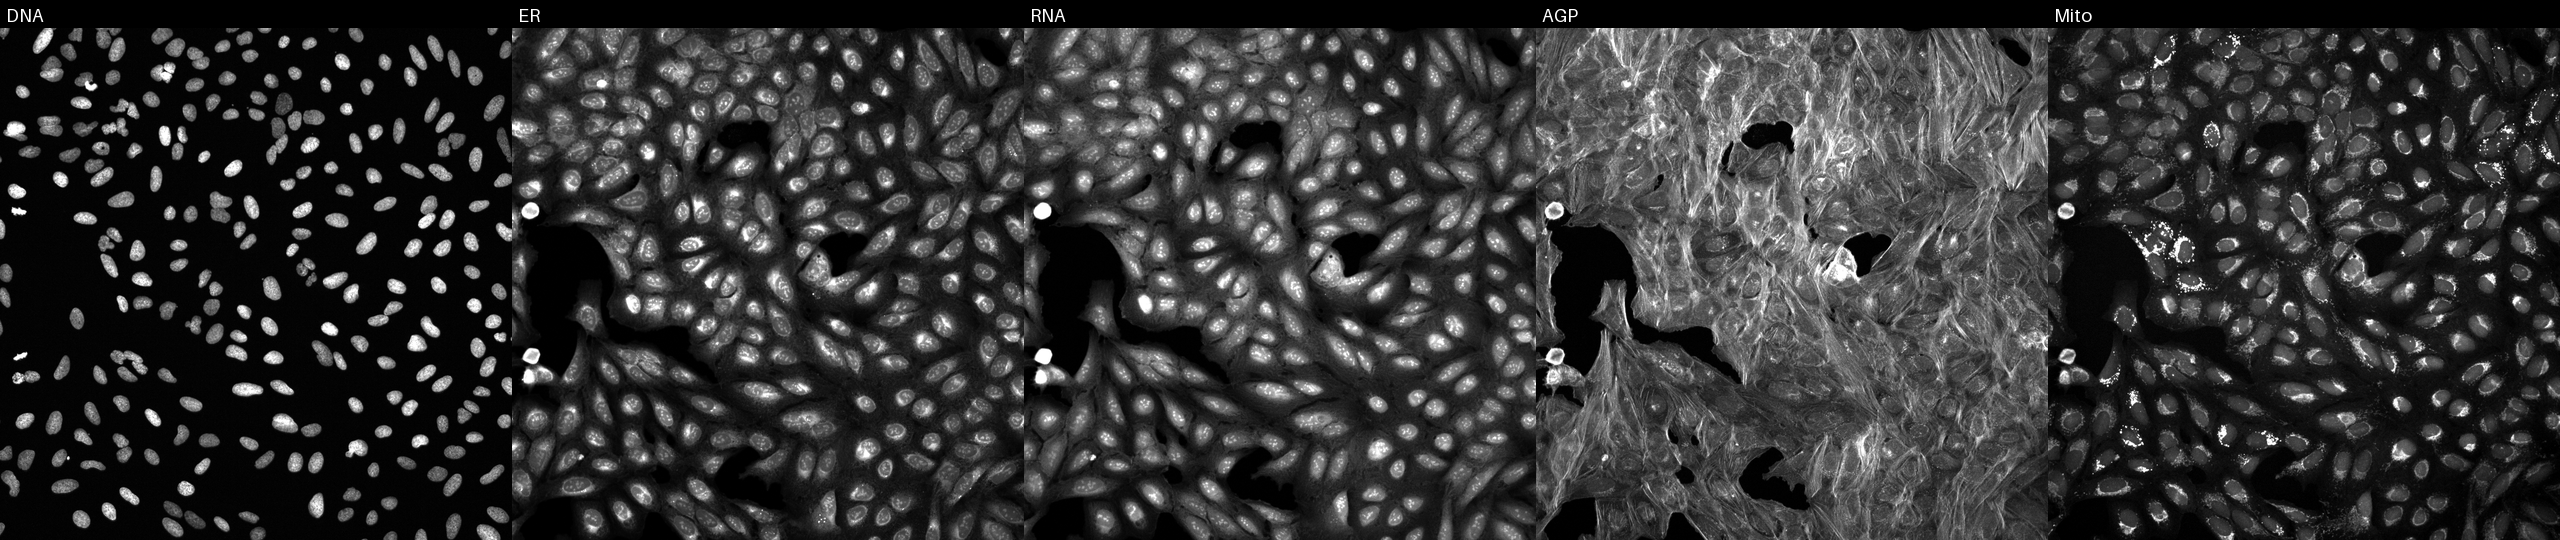
Channels (left→right): DNA (nuclei); ER (endoplasmic reticulum); RNA (nucleoli and cytoplasmic RNA); AGP (actin cytoskeleton, Golgi, and plasma membrane); Mito (mitochondria). U2OS osteosarcoma cells treated with a small-molecule compound (InChIKey GPJYRPCZVISEIY-UHFFFAOYSA-N) (JUMP id JCP2022_026937). Cell Painting assay, JUMP-CP dataset. Source 6, plate 110000293082, well P07.